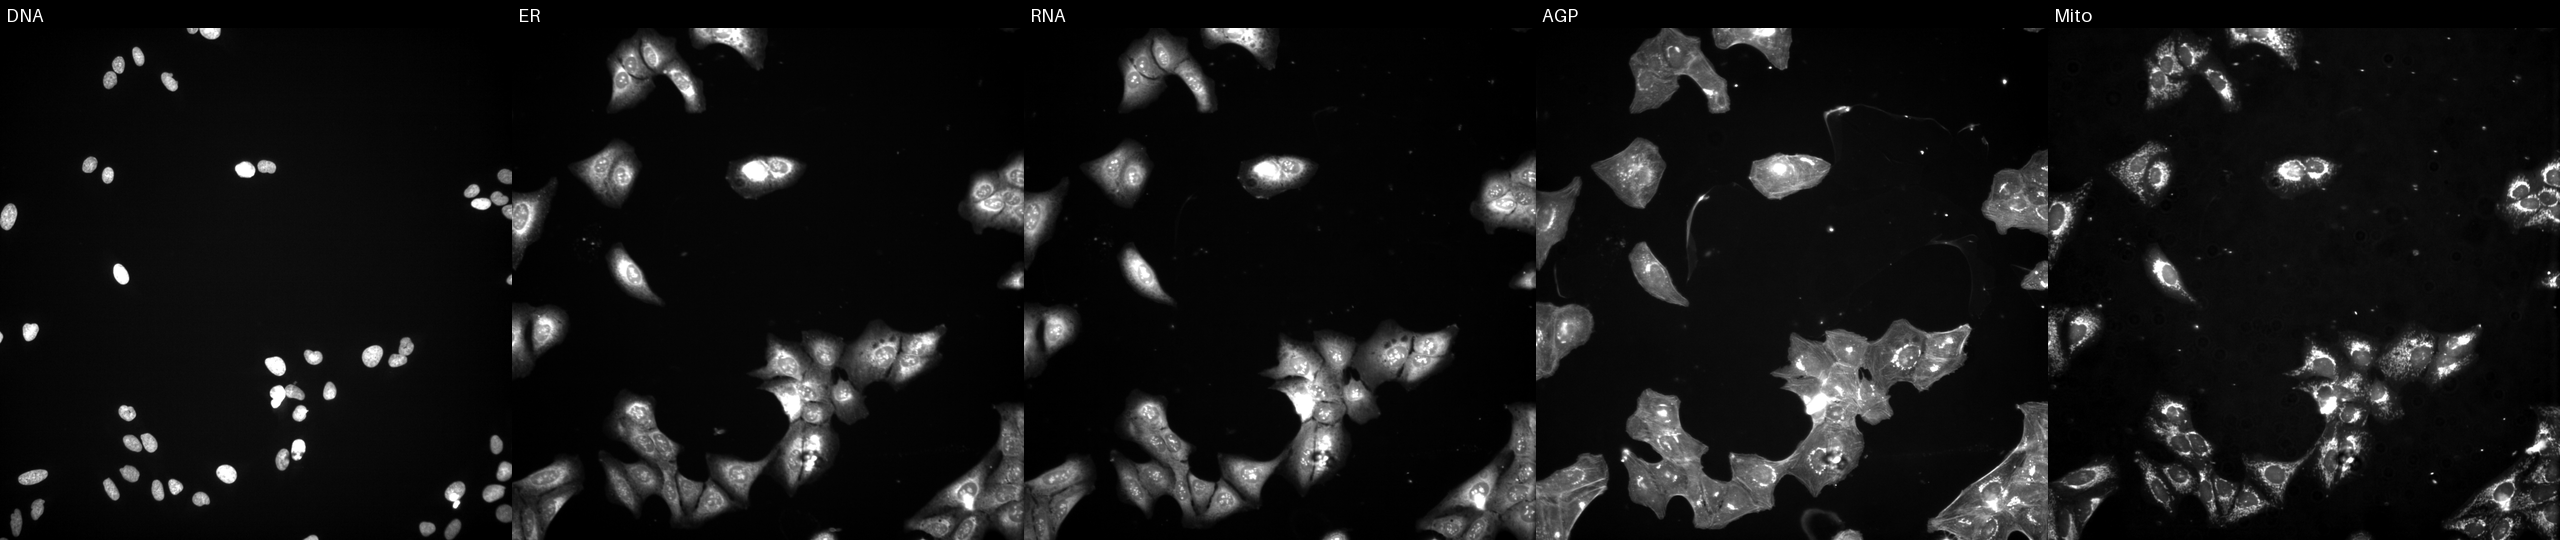
High-content fluorescence microscopy (Cell Painting). Cell line: U2OS. Perturbation: treated with a small-molecule compound (InChIKey PMXCMJLOPOFPBT-UHFFFAOYSA-N) (JUMP id JCP2022_069668). From left to right: DNA, ER, RNA, AGP, and Mito.